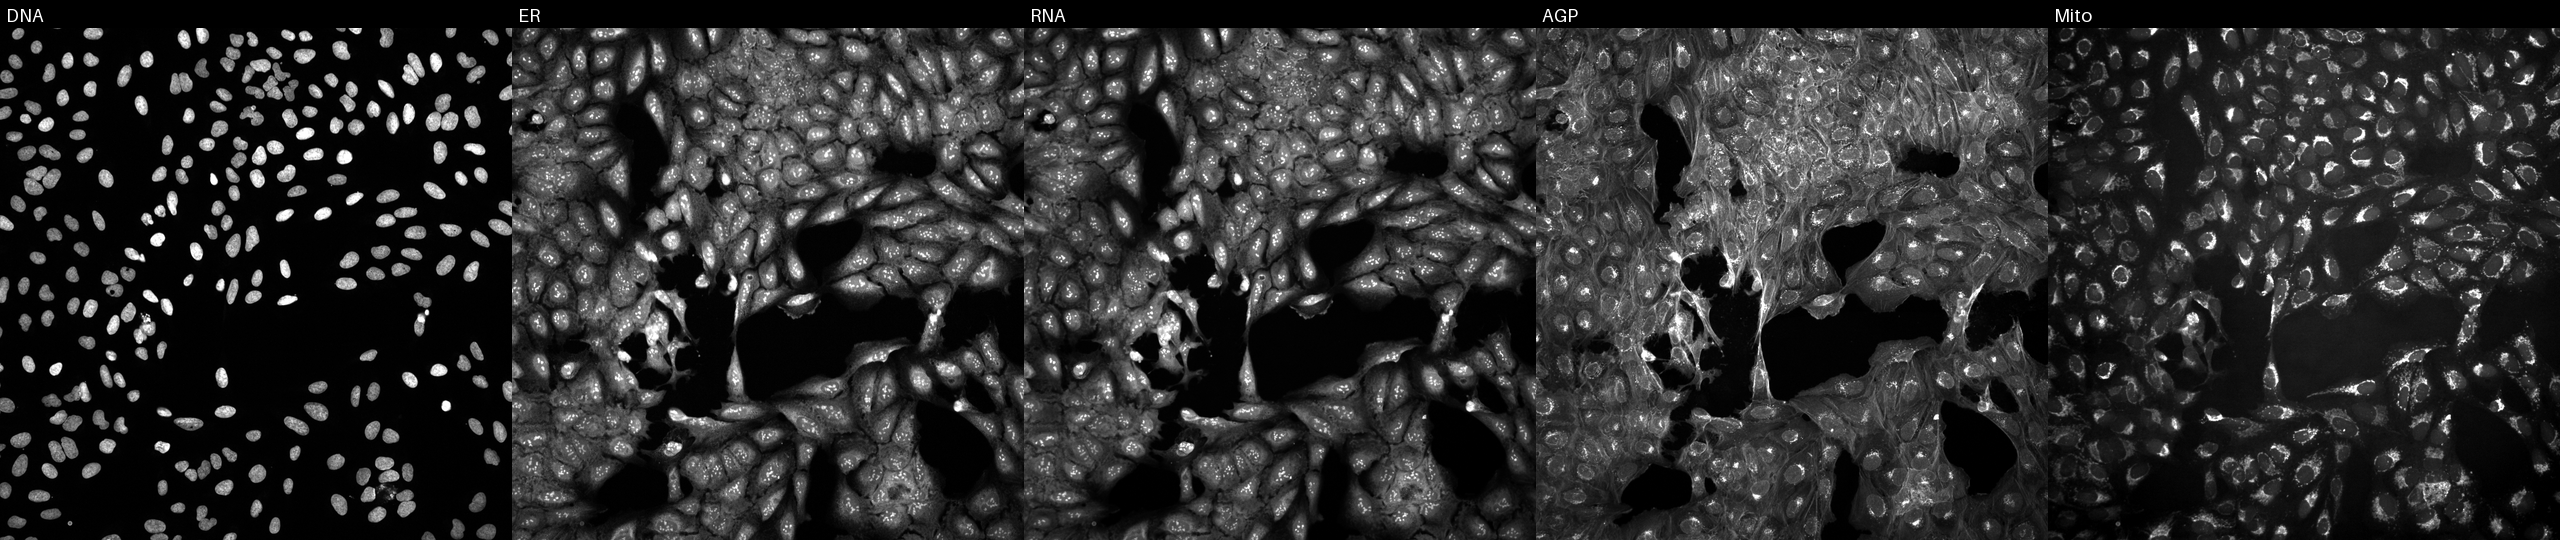
This image strip shows the five Cell Painting channels for a single field of U2OS cells untreated (empty-well control) (JUMP id JCP2022_999999). Panels show, left to right, DNA (nuclei); ER (endoplasmic reticulum); RNA (nucleoli and cytoplasmic RNA); AGP (actin cytoskeleton, Golgi, and plasma membrane); Mito (mitochondria). Source 10, plate Dest210531-152149, well G05.